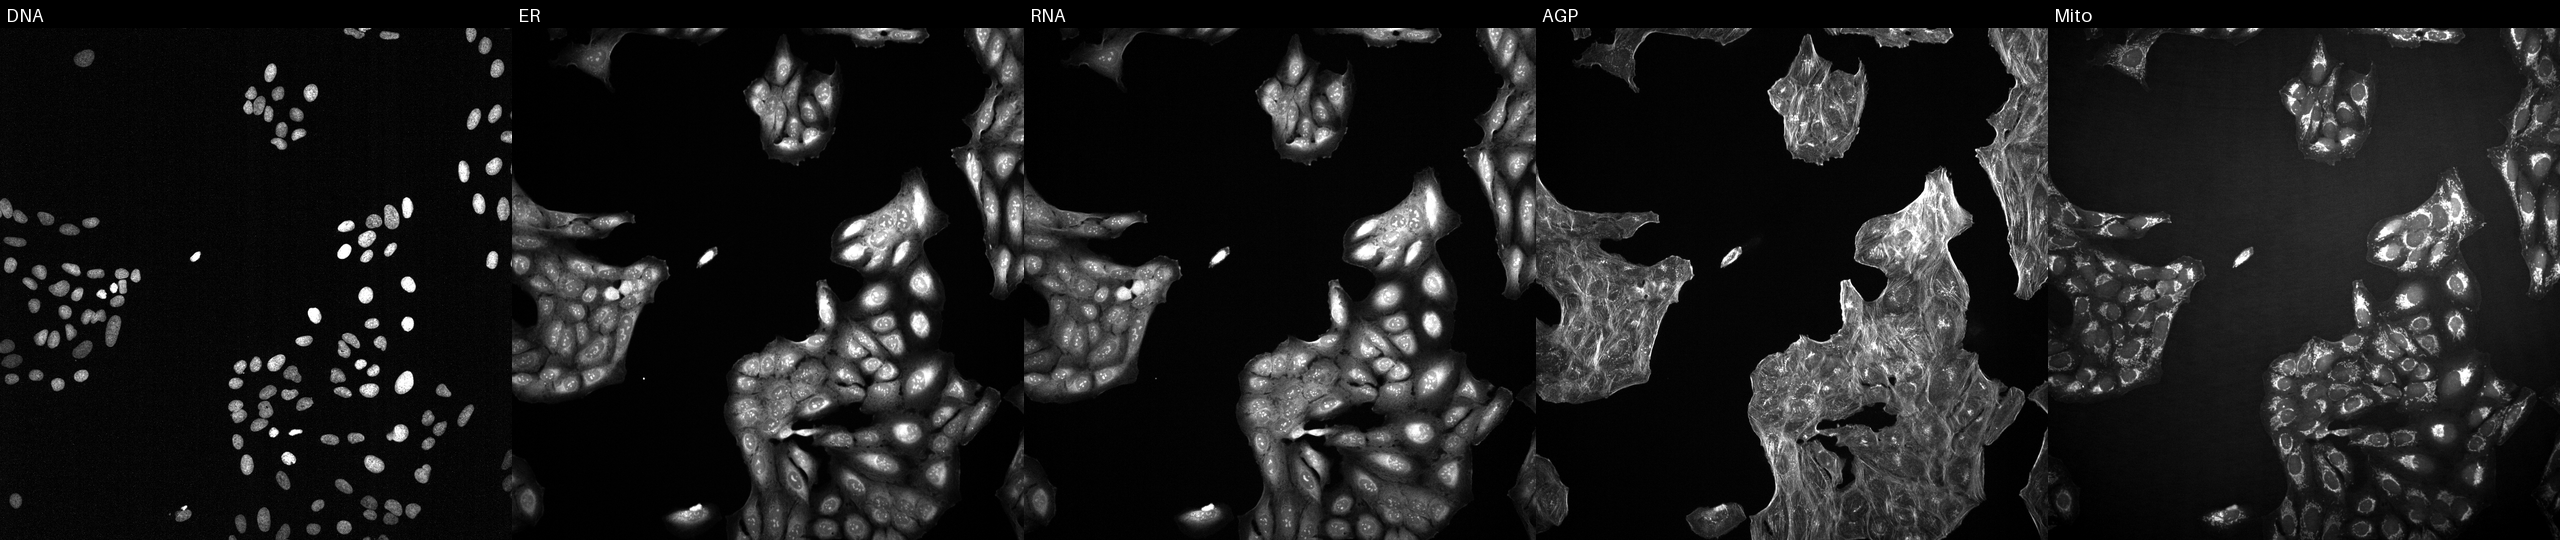
JUMP Cell Painting — TARGET2 plate. U2OS cells treated with DMSO vehicle only (negative control). The five panels, left to right, show DNA, ER, RNA, AGP, and Mito.